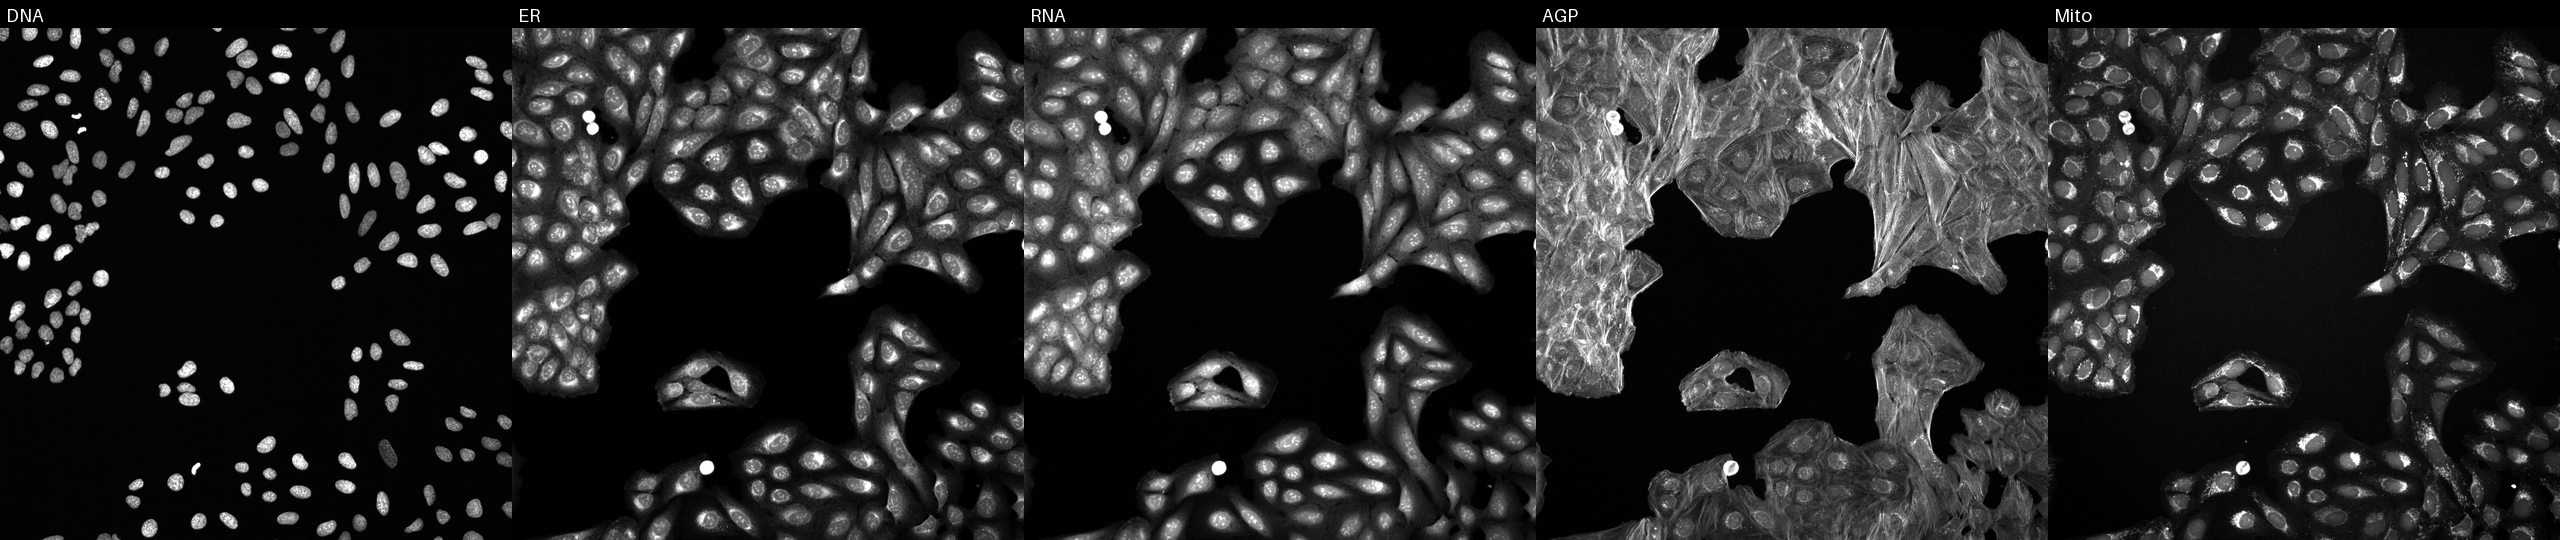
High-content fluorescence microscopy (Cell Painting). Cell line: U2OS. Perturbation: perturbed with a small-molecule compound (InChIKey CXUCKELNYMZTRT-UHFFFAOYSA-N) (JUMP id JCP2022_014114). The five panels, left to right, show DNA, ER, RNA, AGP, and Mito.